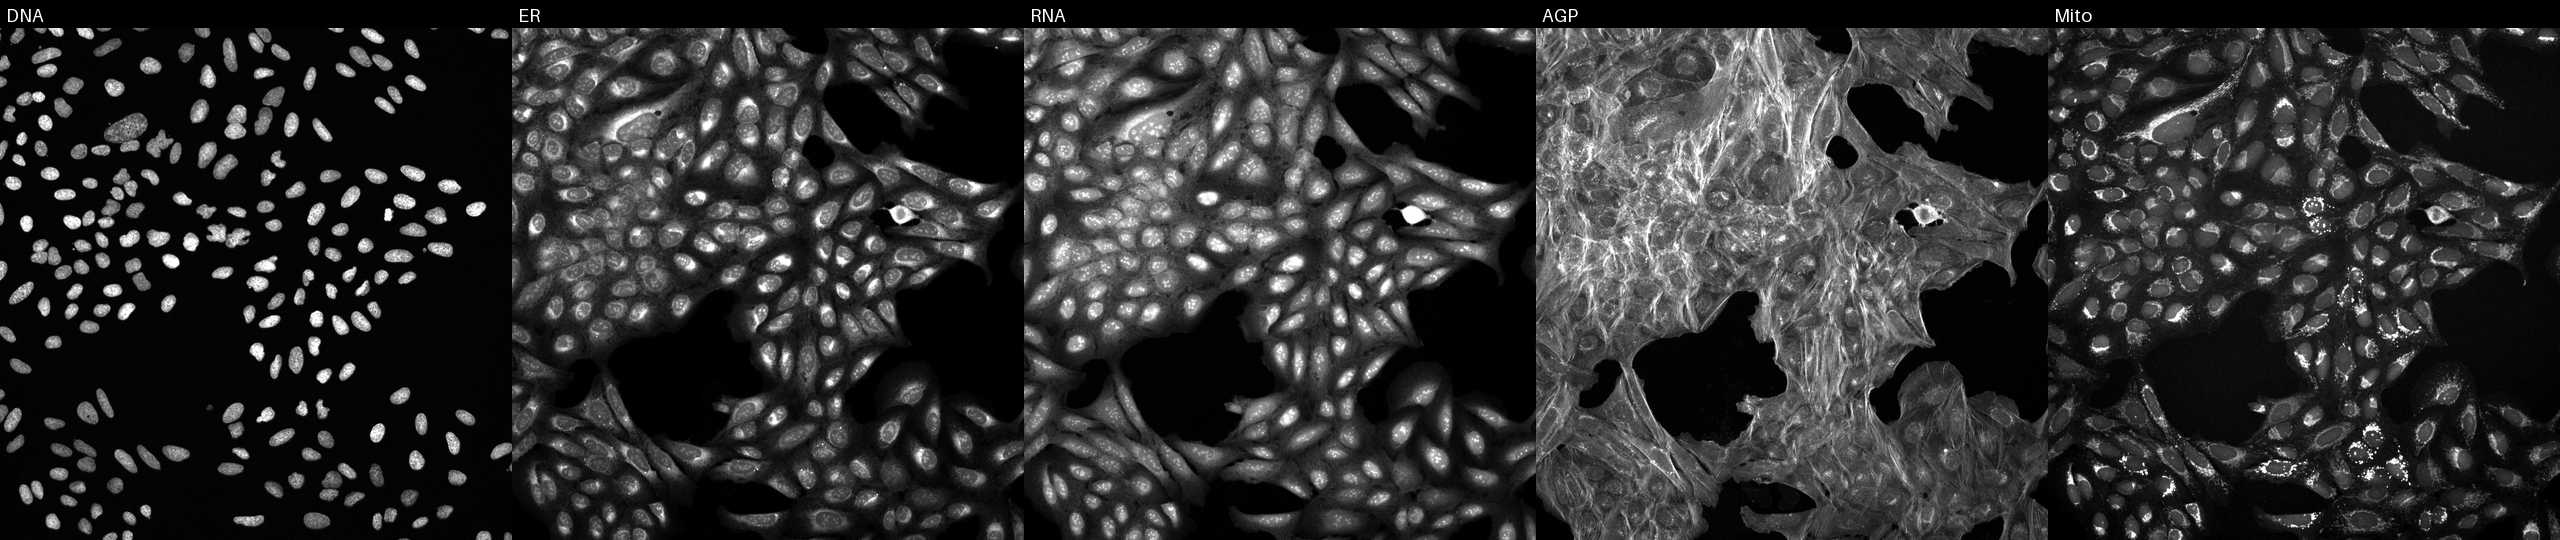
JUMP Cell Painting — TARGET2 plate. U2OS cells treated with DMSO vehicle only (negative control) (JUMP id JCP2022_033924). Channels (left→right): Hoechst 33342, concanavalin A, SYTO 14, phalloidin and WGA, MitoTracker.